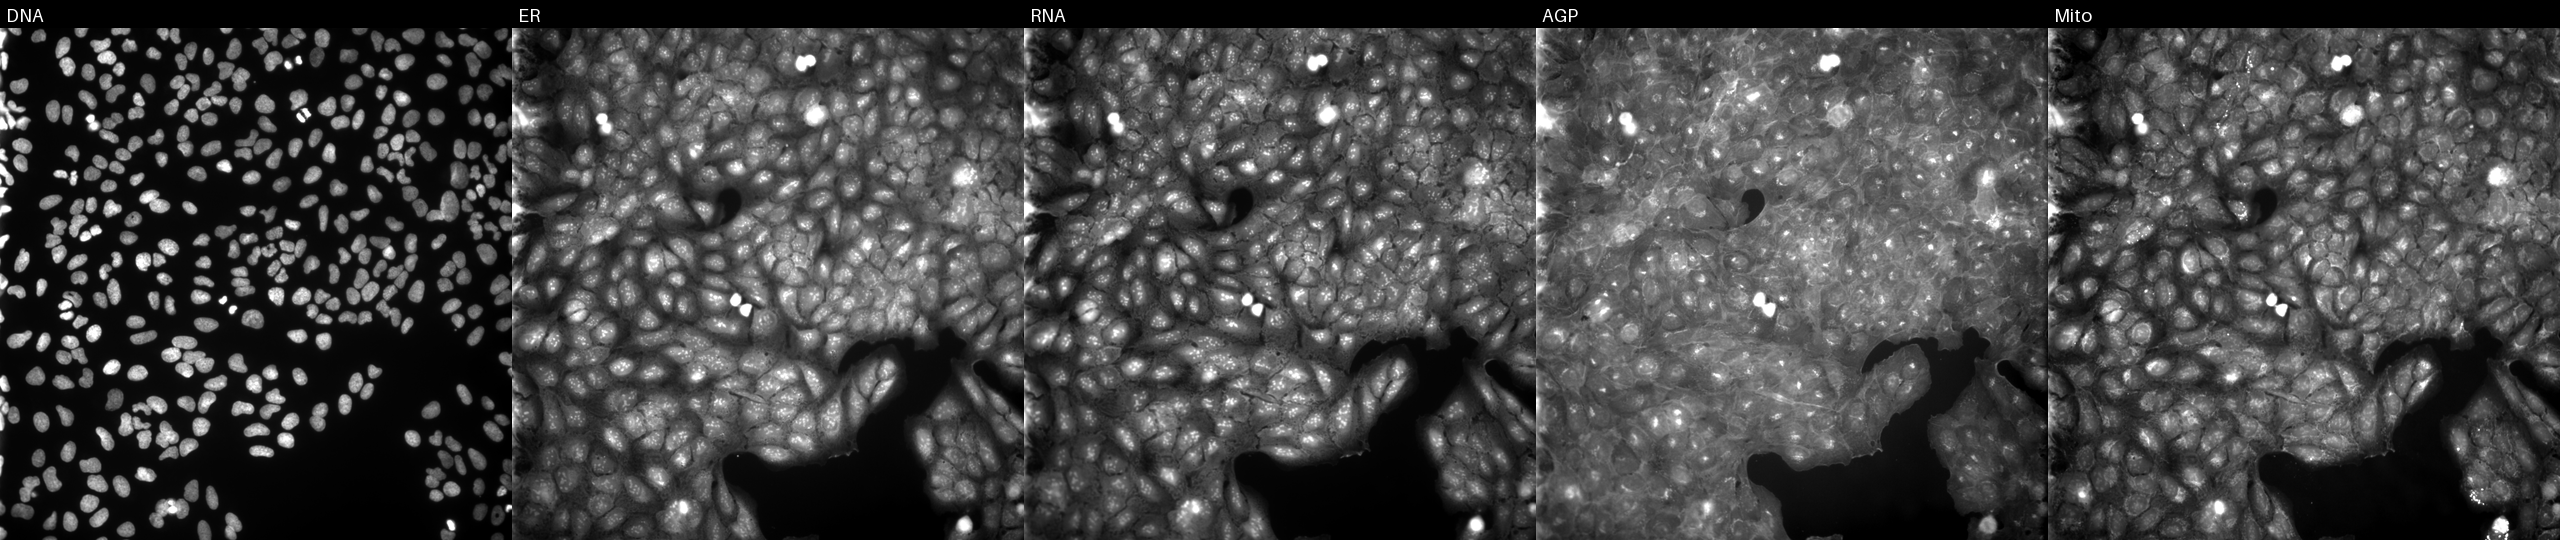
This image strip shows the five Cell Painting channels for a single field of U2OS cells exposed to a small-molecule compound. From left to right: DNA, ER, RNA, AGP, and Mito. Source 9, plate GR00003382, well O17.